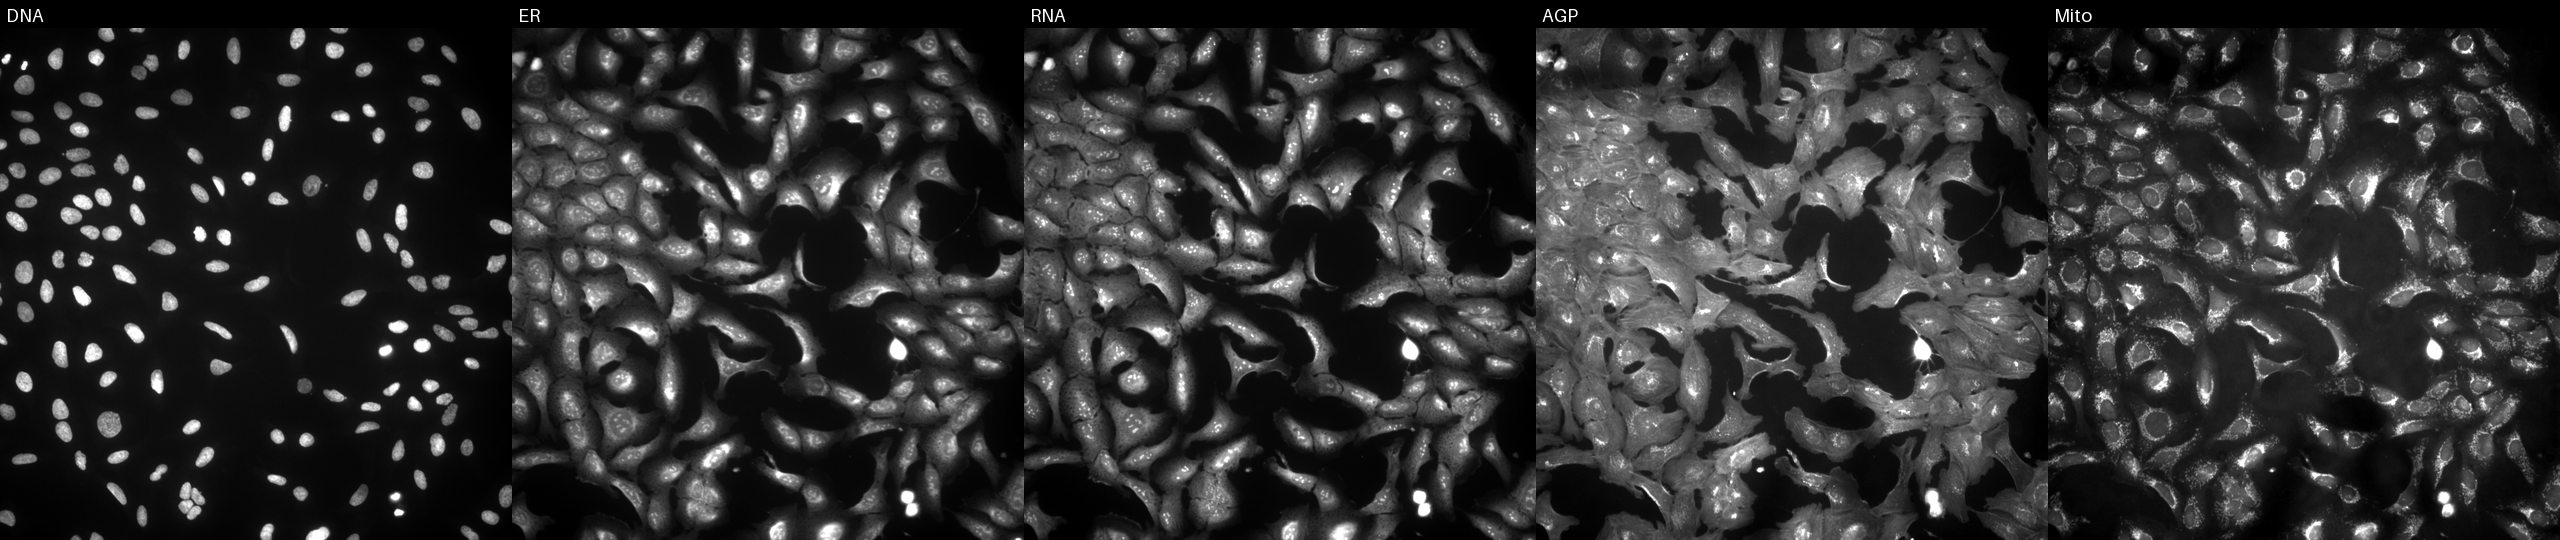
The five panels, left to right, show DNA, ER, RNA, AGP, and Mito. U2OS osteosarcoma cells with RPL3 overexpressed (ORF). Cell Painting assay, JUMP-CP dataset.